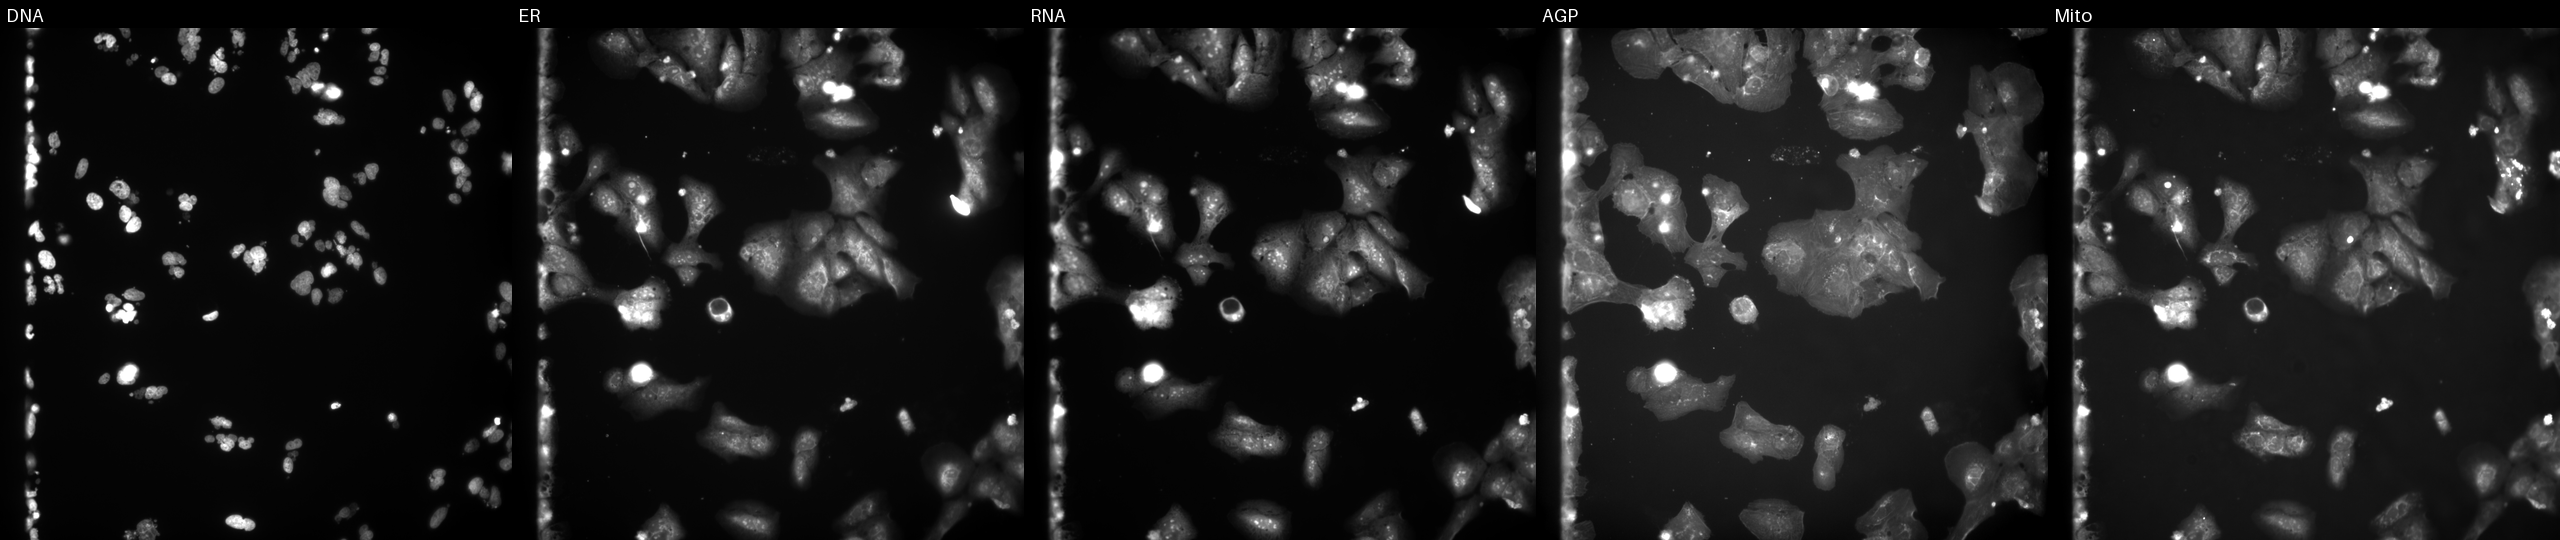
JUMP Cell Painting — COMPOUND plate. U2OS cells treated with a small-molecule compound (InChIKey QVLJKZVKALSWTG-UHFFFAOYSA-N). The five panels, left to right, show DNA (nuclei); ER (endoplasmic reticulum); RNA (nucleoli and cytoplasmic RNA); AGP (actin cytoskeleton, Golgi, and plasma membrane); Mito (mitochondria).